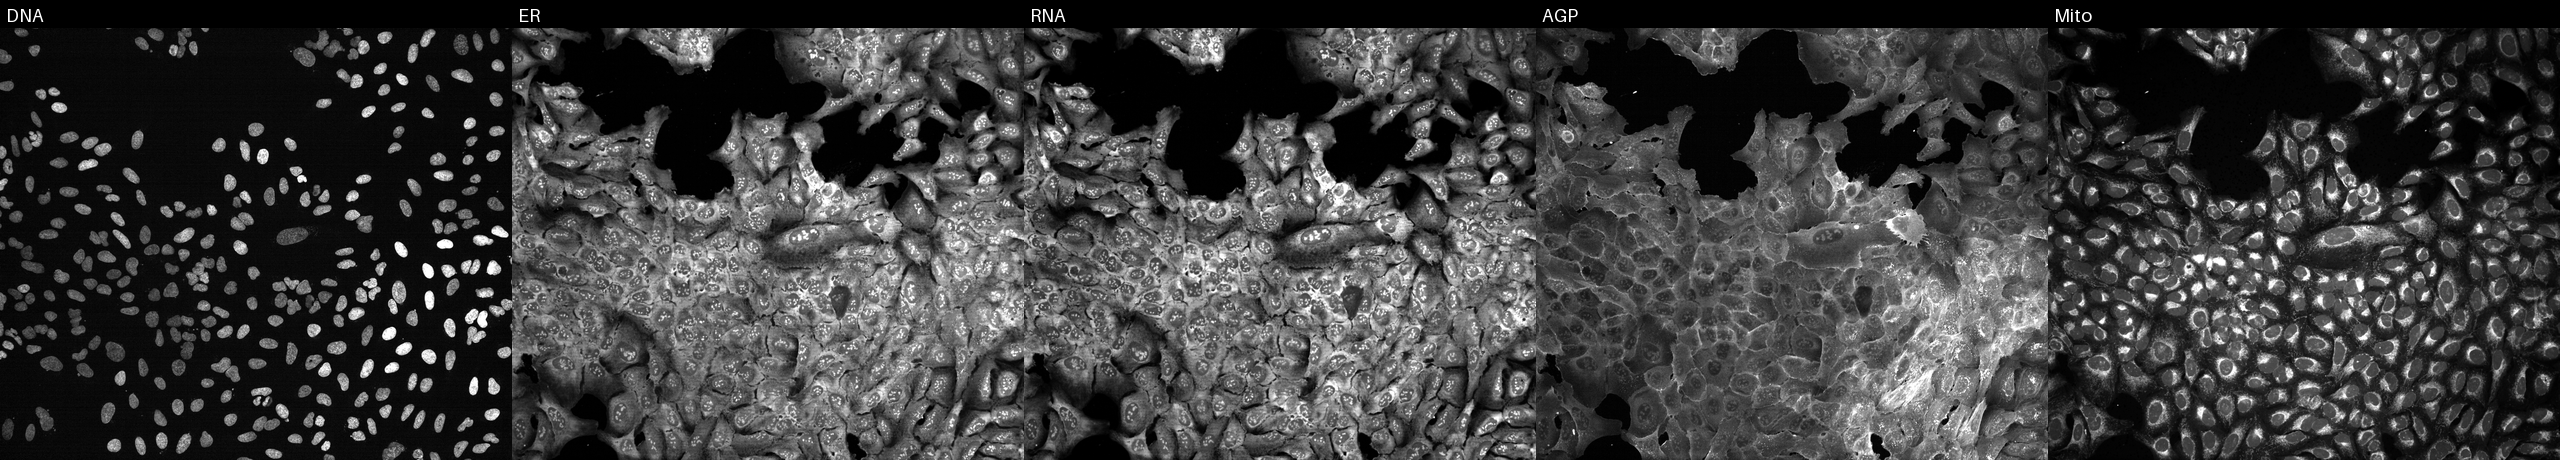
Five-channel Cell Painting image of U2OS cells following CRISPR knockout of CDX1. Channels (left→right): Hoechst 33342, concanavalin A, SYTO 14, phalloidin and WGA, MitoTracker. Source 13, plate CP-CC9-R6-19, well B06.